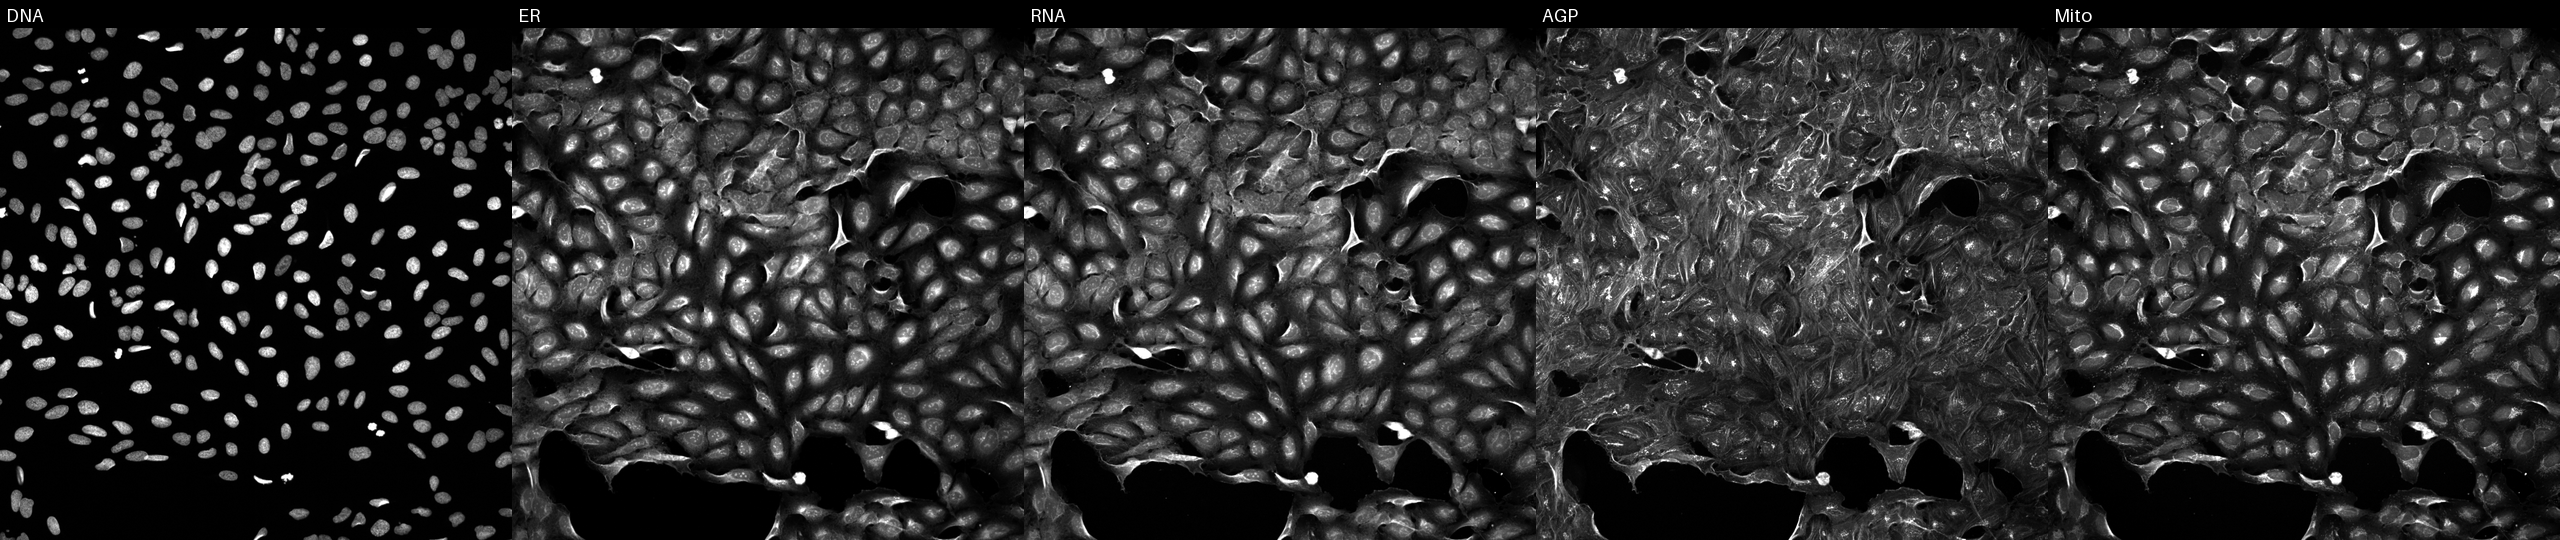
JUMP Cell Painting — COMPOUND plate. U2OS cells exposed to a small-molecule compound (InChIKey UEPGREYYLNNJNB-UHFFFAOYSA-N) [SMILES: CCc1cc(=NCCc2c(C)nc3n2CCCC3)n2[nH]cnc2n1] (JUMP id JCP2022_088704). Panels show, left to right, DNA (nuclei); ER (endoplasmic reticulum); RNA (nucleoli and cytoplasmic RNA); AGP (actin cytoskeleton, Golgi, and plasma membrane); Mito (mitochondria). Source 5, plate APTJUM106, well L03.